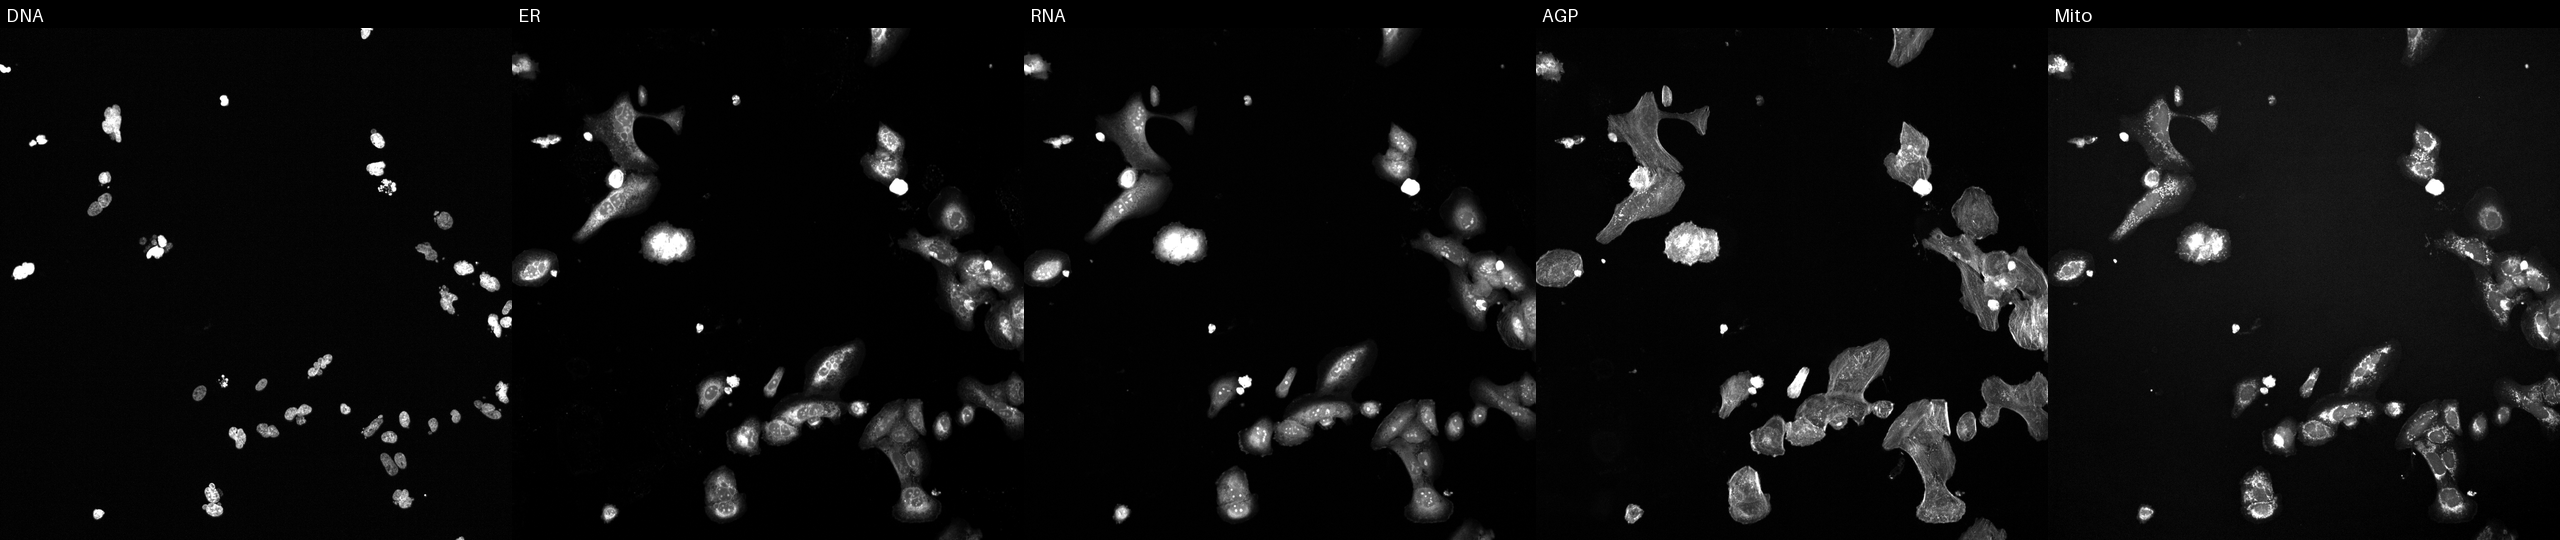
High-content fluorescence microscopy (Cell Painting). Cell line: U2OS. Perturbation: perturbed with a small-molecule compound (InChIKey JOLJIIDDOBNFHW-UHFFFAOYSA-N). Channels (left→right): DNA, ER, RNA, AGP, and Mito. Source 6, plate 110000293081, well H01.